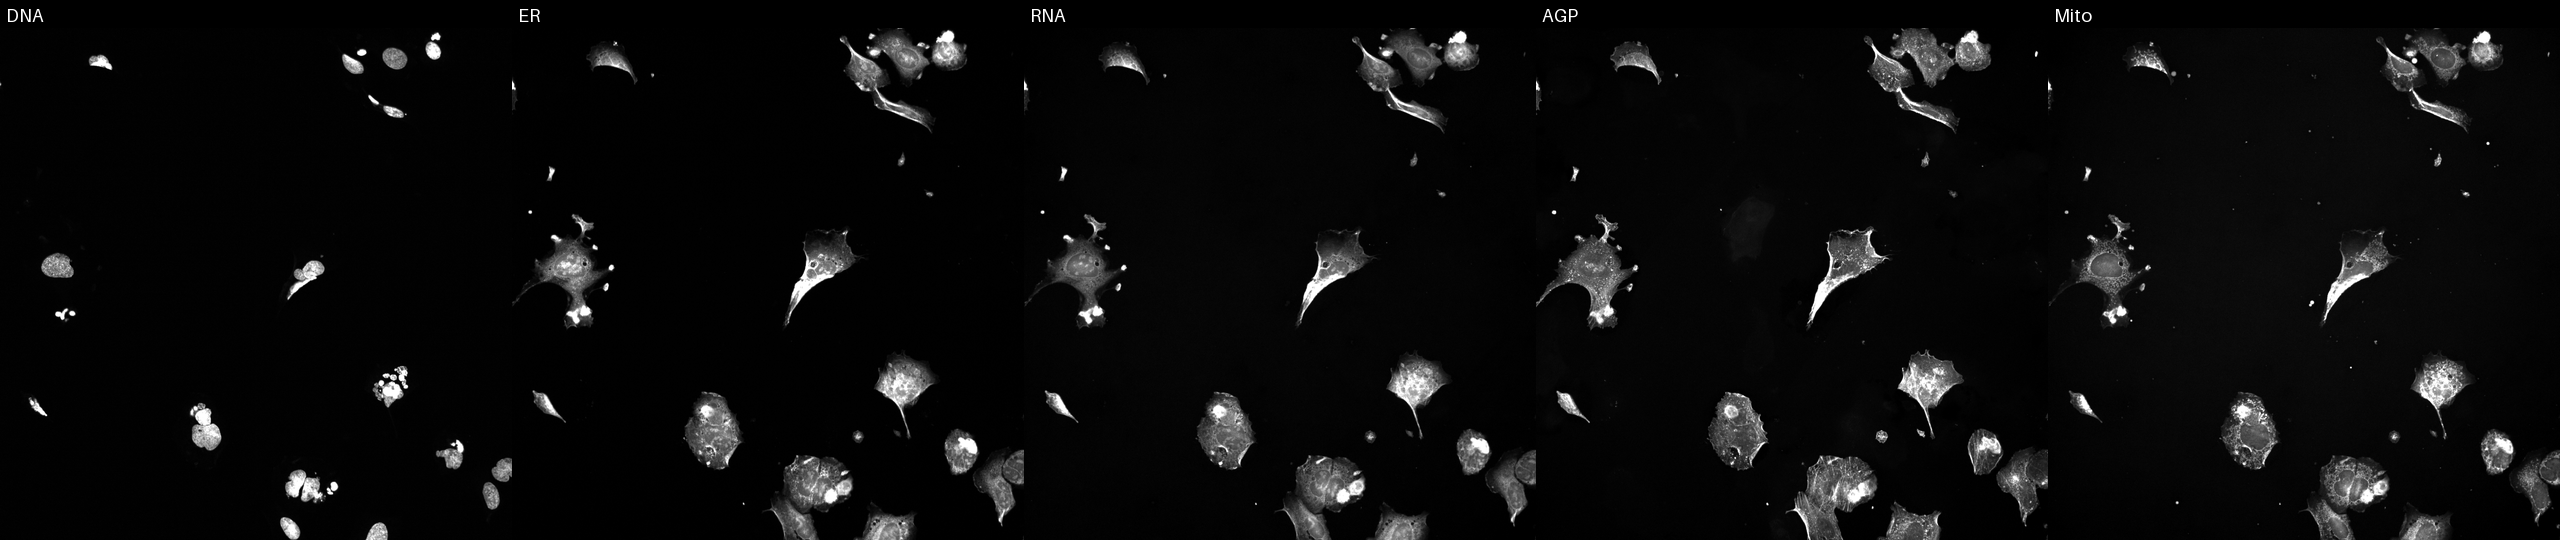
High-content fluorescence microscopy (Cell Painting). Cell line: U2OS. Perturbation: exposed to a small-molecule compound (InChIKey MTJHLONVHHPNSI-UHFFFAOYSA-N). Panels show, left to right, DNA (nuclei); ER (endoplasmic reticulum); RNA (nucleoli and cytoplasmic RNA); AGP (actin cytoskeleton, Golgi, and plasma membrane); Mito (mitochondria).